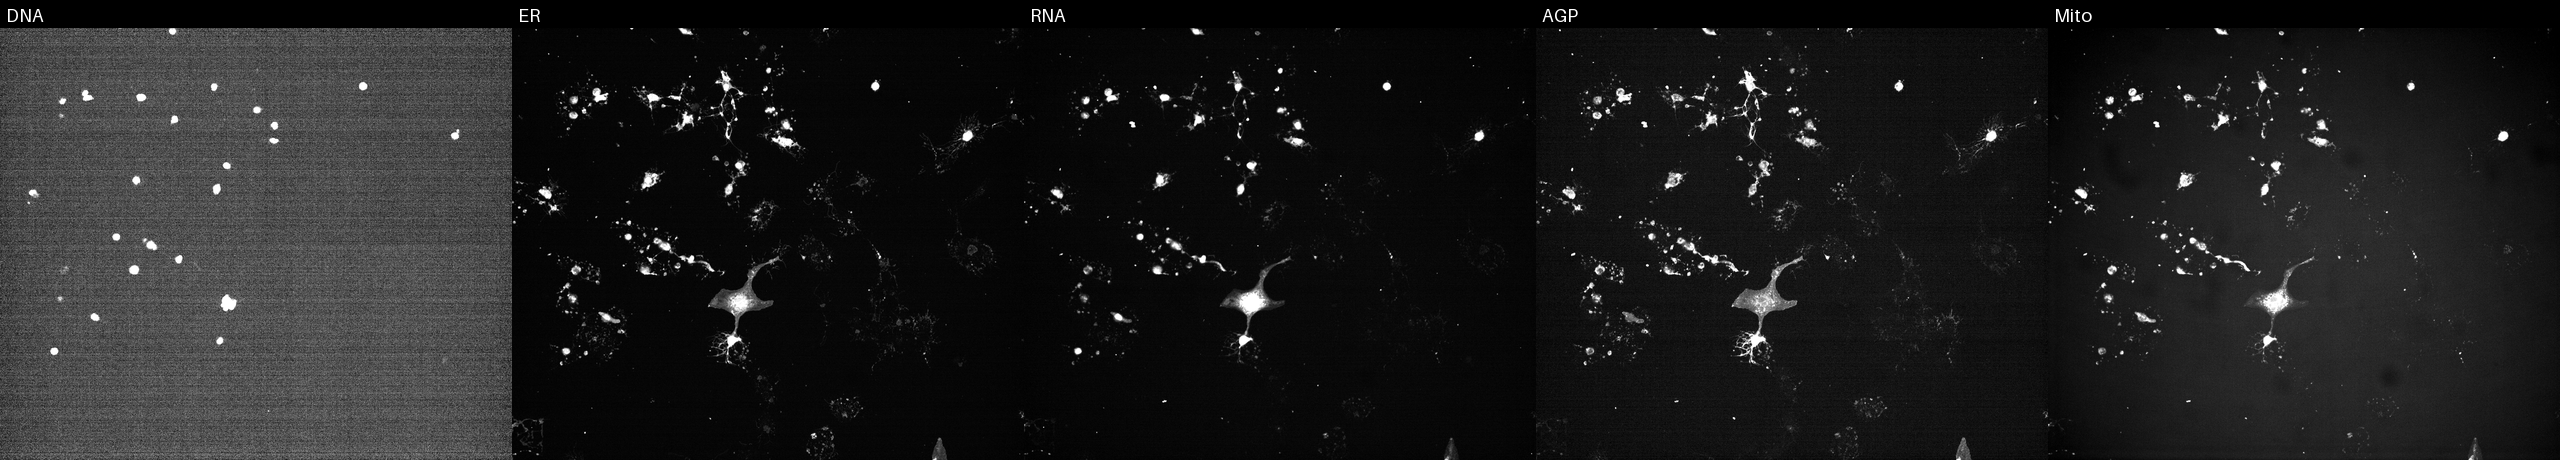
U2OS cells, Cell Painting assay, treated with a small-molecule compound (InChIKey PBCZSGKMGDDXIJ-UHFFFAOYSA-N). The five panels, left to right, show Hoechst 33342, concanavalin A, SYTO 14, phalloidin and WGA, MitoTracker. Each panel is percentile-stretched 16-bit fluorescence. Source 7, plate CP3-SC1-25, well G12.